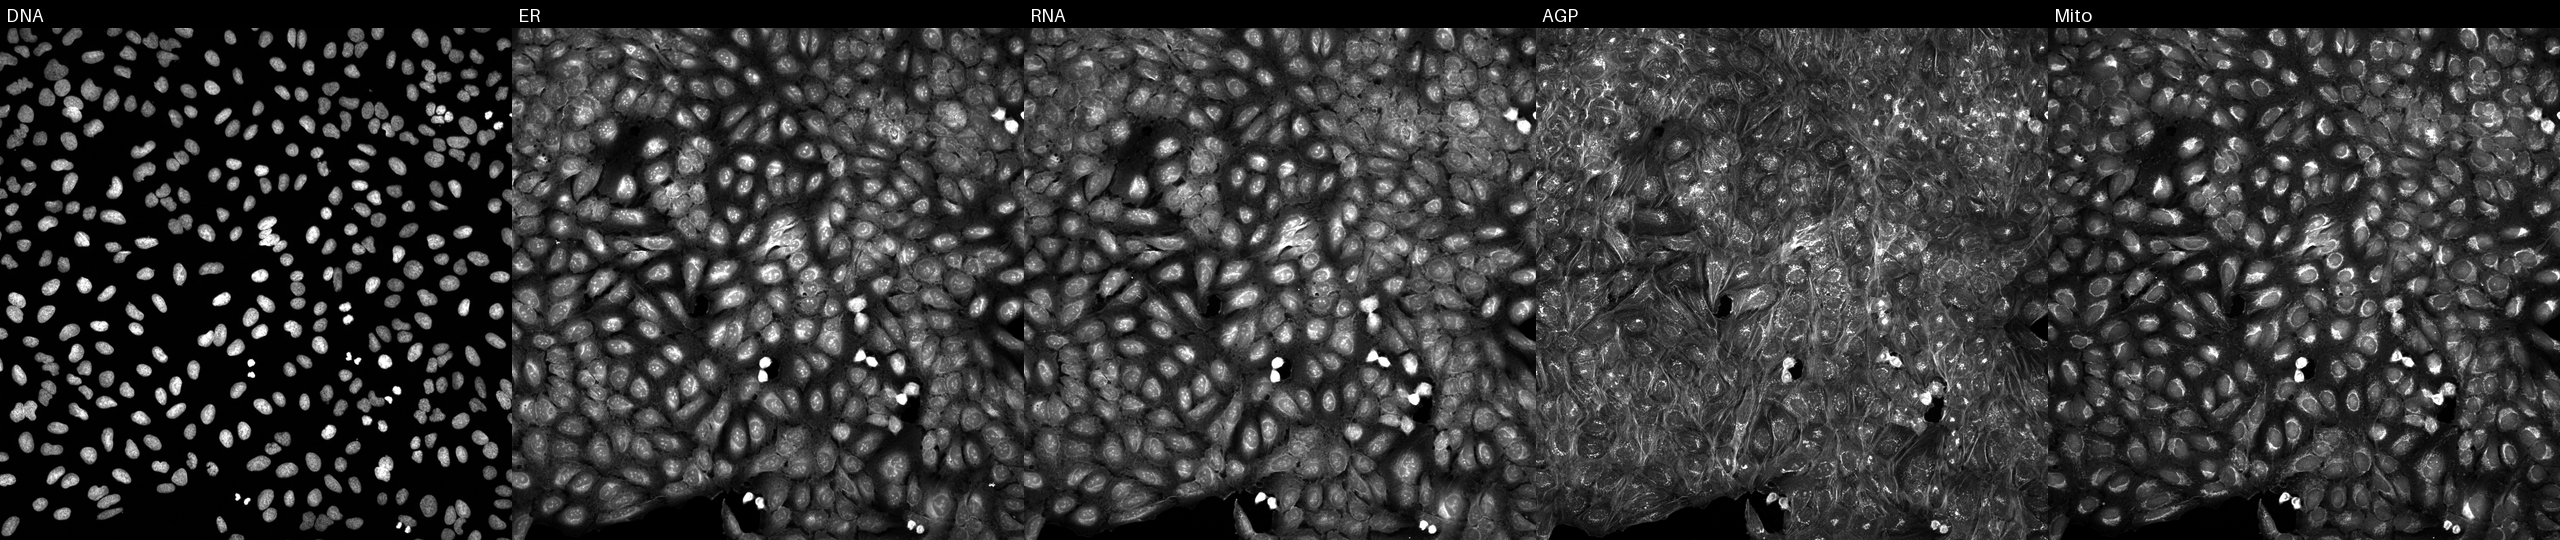
JUMP Cell Painting — COMPOUND plate. U2OS cells treated with a small-molecule compound (InChIKey CSZSCFXGVNASQA-UHFFFAOYSA-N) (JUMP id JCP2022_013227). Panels show, left to right, Hoechst 33342, concanavalin A, SYTO 14, phalloidin and WGA, MitoTracker.